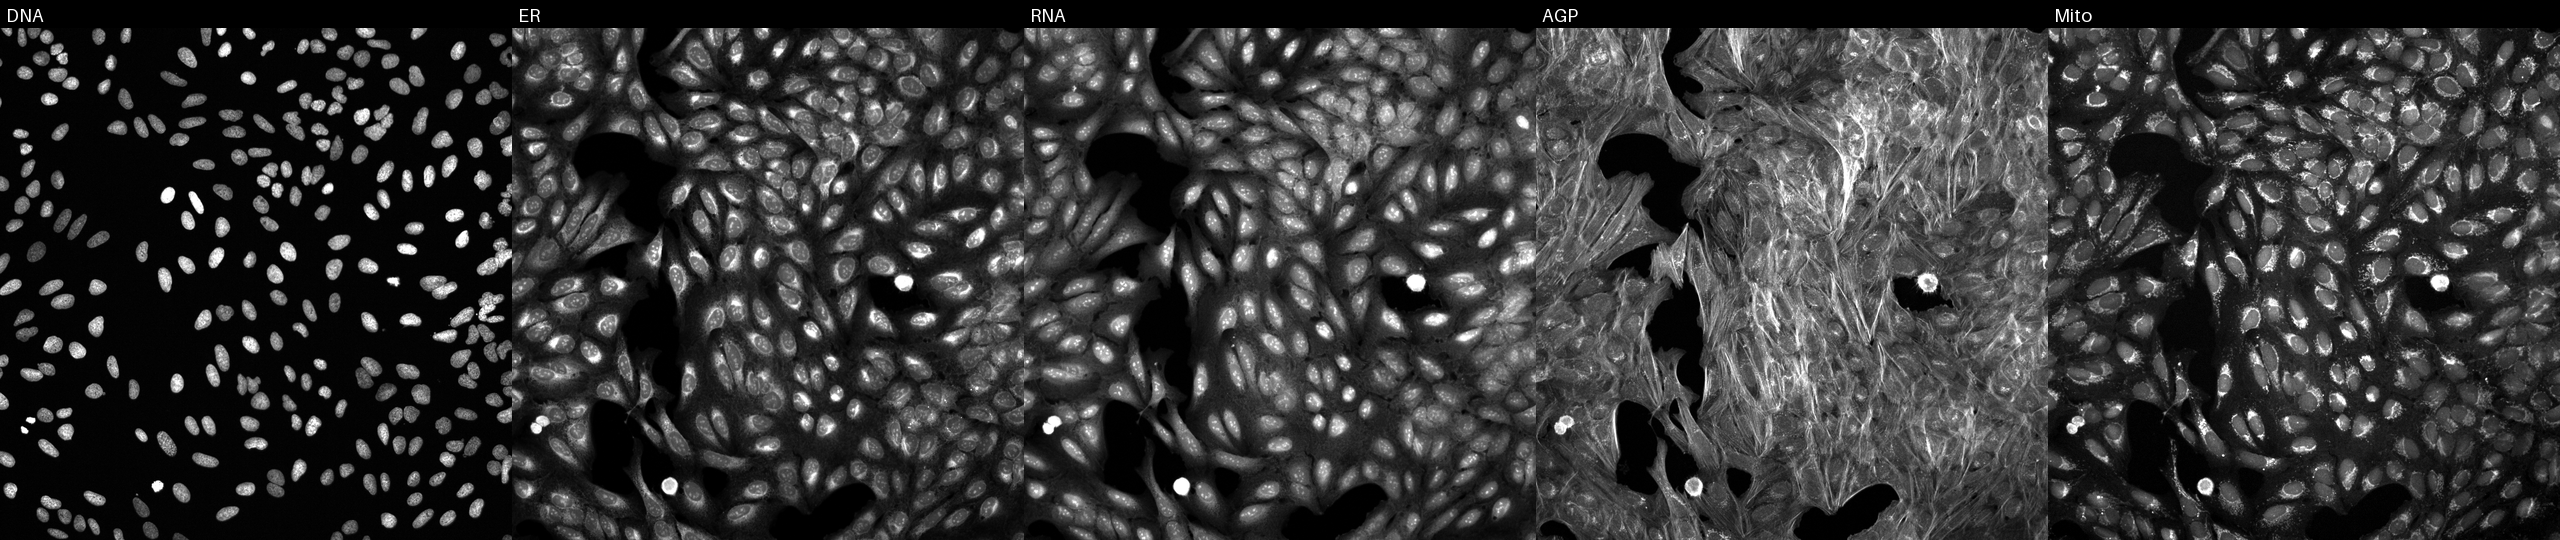
U2OS cells, Cell Painting assay, perturbed with a small-molecule compound. Panels show, left to right, Hoechst 33342, concanavalin A, SYTO 14, phalloidin and WGA, MitoTracker. Each panel is percentile-stretched 16-bit fluorescence. Source 6, plate 110000294901, well J23.